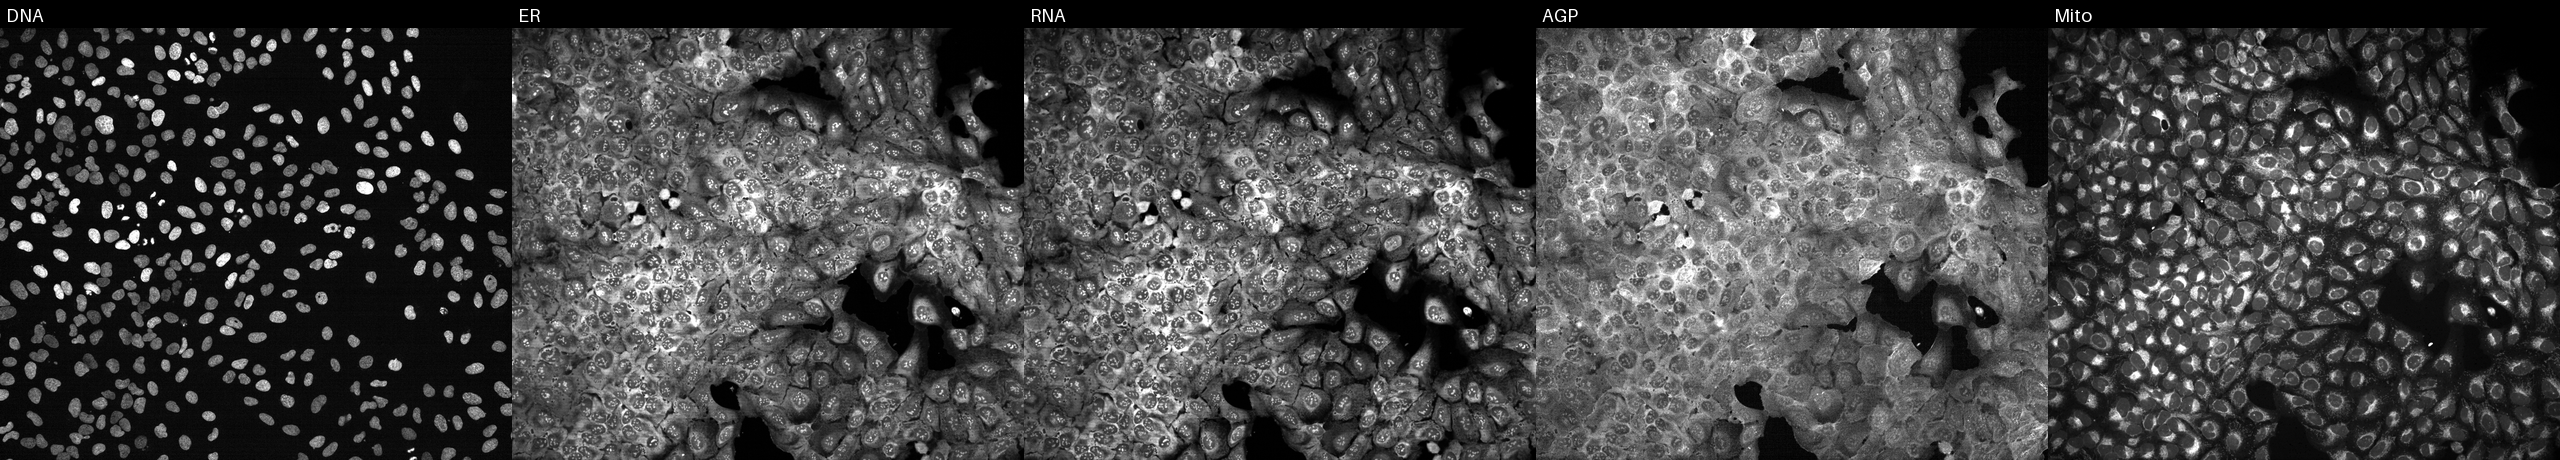
From left to right: Hoechst 33342, concanavalin A, SYTO 14, phalloidin and WGA, MitoTracker. U2OS osteosarcoma cells CRISPR-edited to disrupt SLC31A2. Cell Painting assay, JUMP-CP dataset.